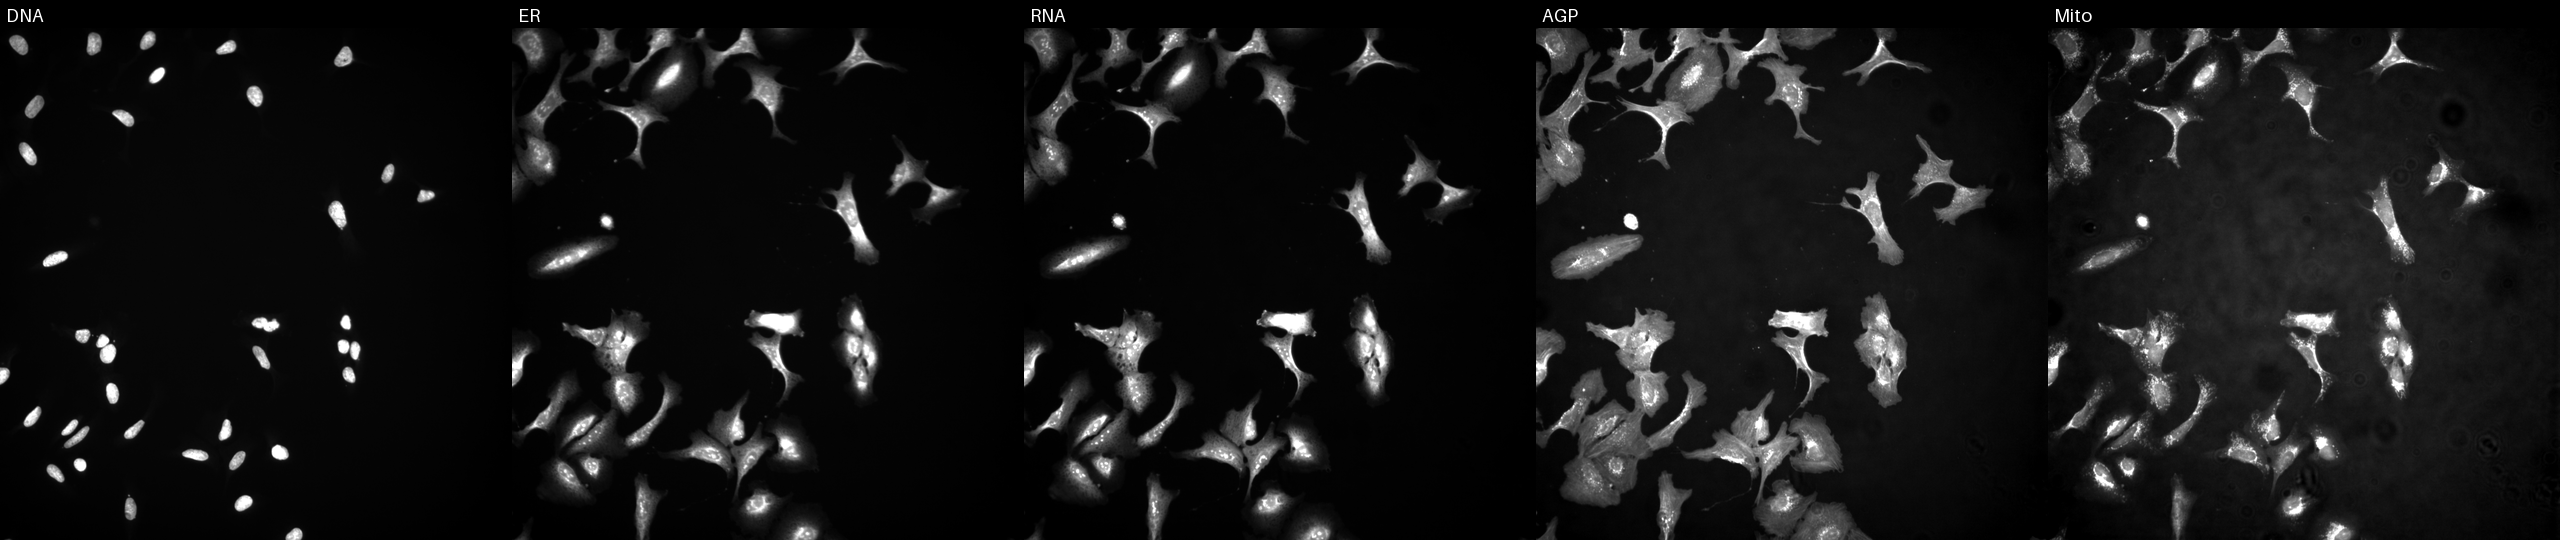
JUMP Cell Painting — ORF plate. U2OS cells transduced with an ORF construct for RSKR. The five panels, left to right, show DNA (nuclei); ER (endoplasmic reticulum); RNA (nucleoli and cytoplasmic RNA); AGP (actin cytoskeleton, Golgi, and plasma membrane); Mito (mitochondria). Source 4, plate BR00123945, well C13.